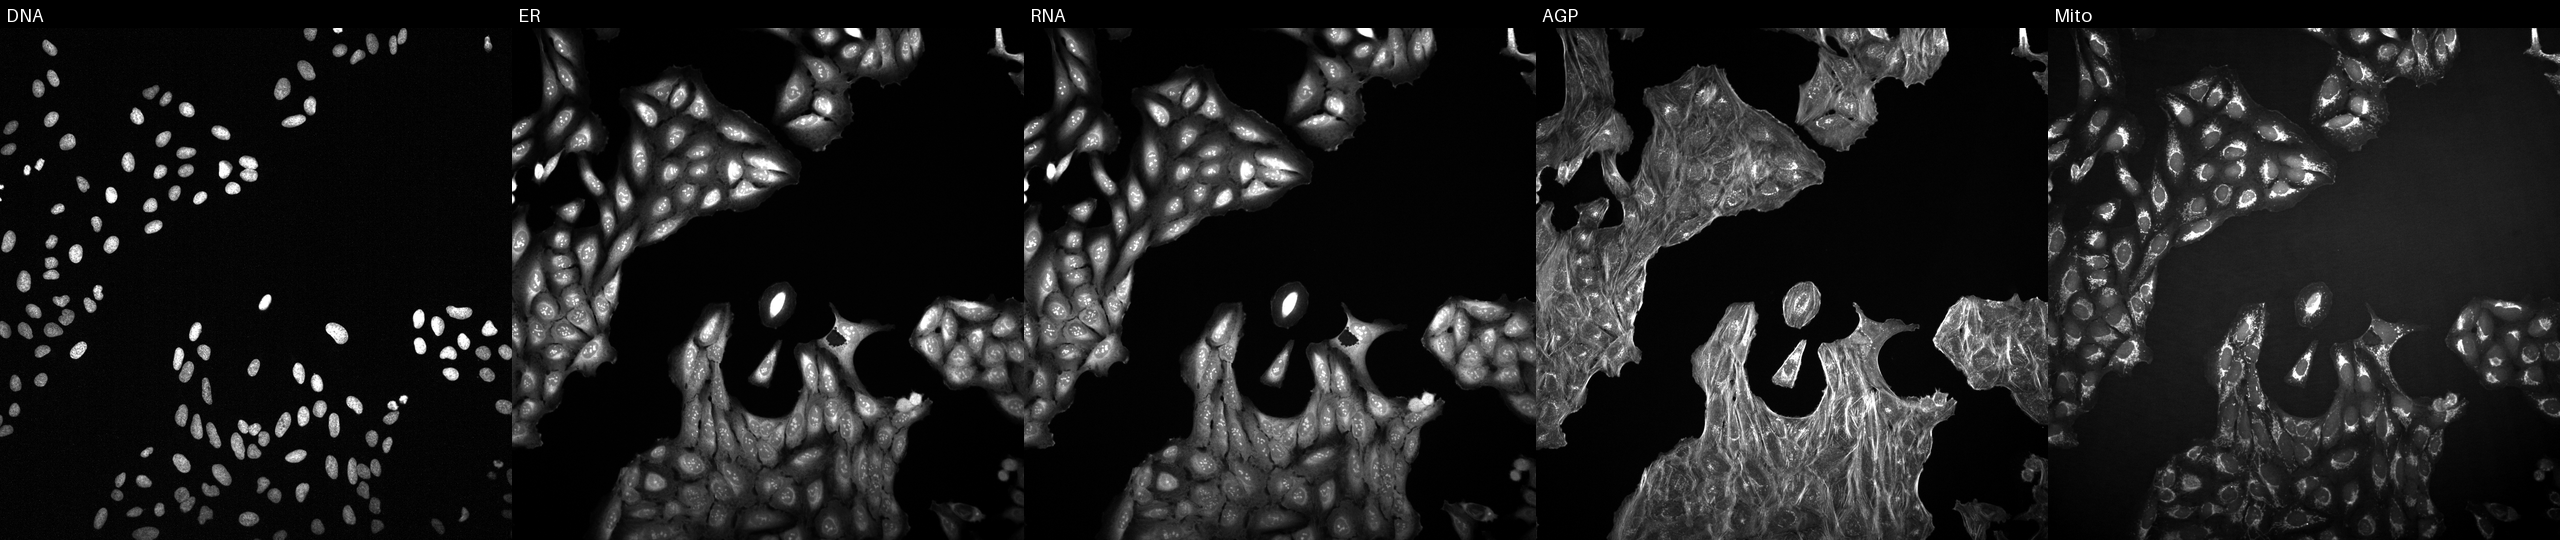
U2OS cells, Cell Painting assay, treated with a small-molecule compound (InChIKey LGXHODFXCOIGGJ-UHFFFAOYSA-N) (JUMP id JCP2022_049346). Channels (left→right): Hoechst 33342, concanavalin A, SYTO 14, phalloidin and WGA, MitoTracker. Each panel is percentile-stretched 16-bit fluorescence.